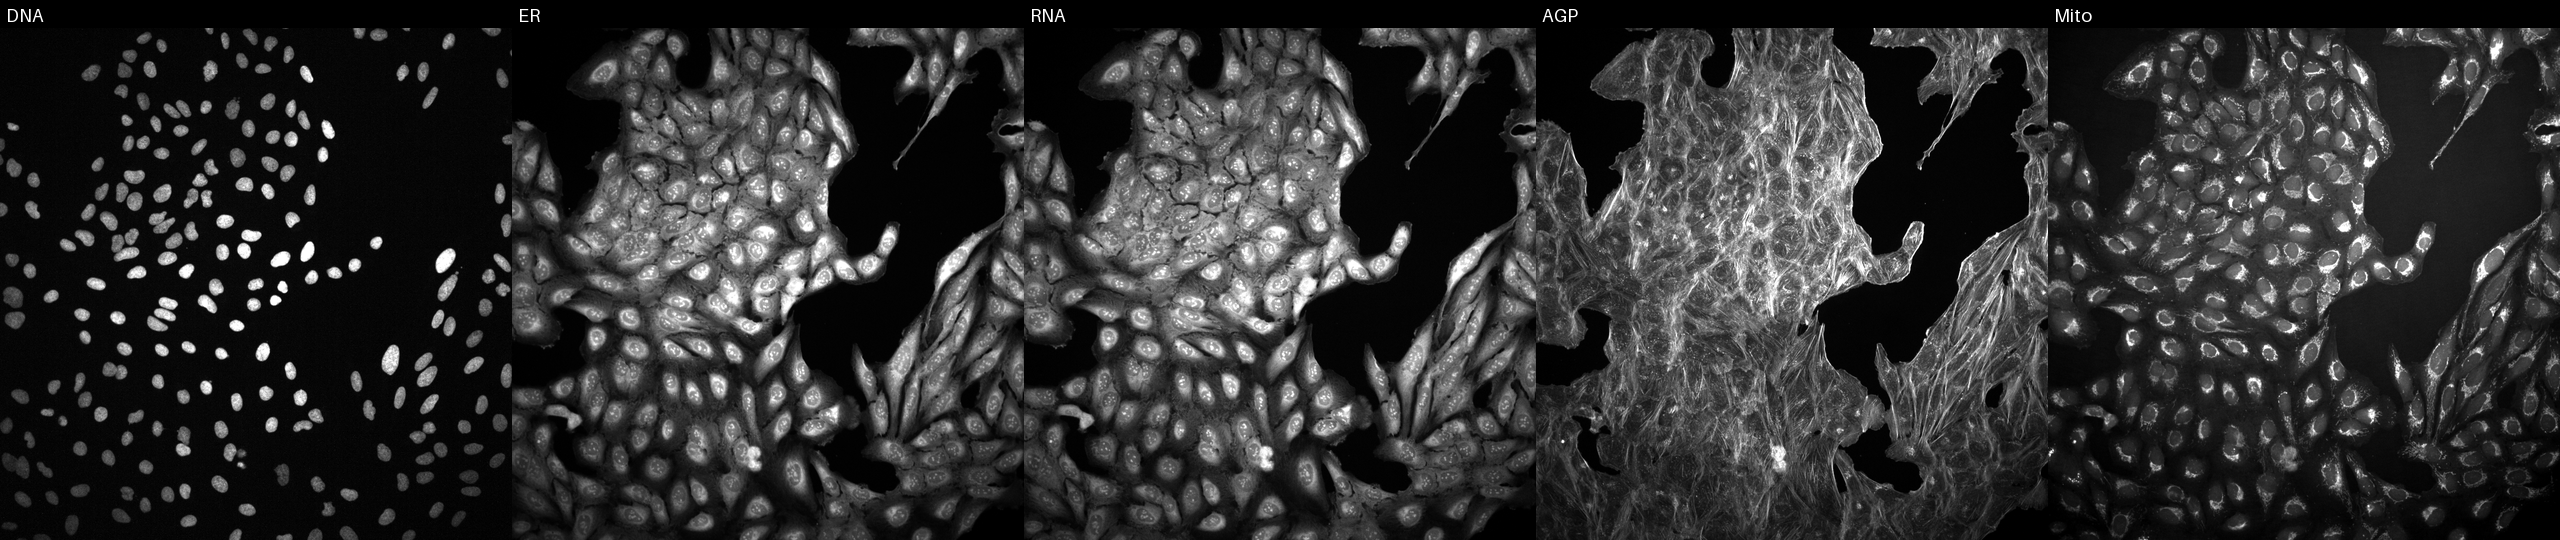
High-content fluorescence microscopy (Cell Painting). Cell line: U2OS. Perturbation: treated with DMSO vehicle only (negative control) (JUMP id JCP2022_033924). Panels show, left to right, Hoechst 33342, concanavalin A, SYTO 14, phalloidin and WGA, MitoTracker.